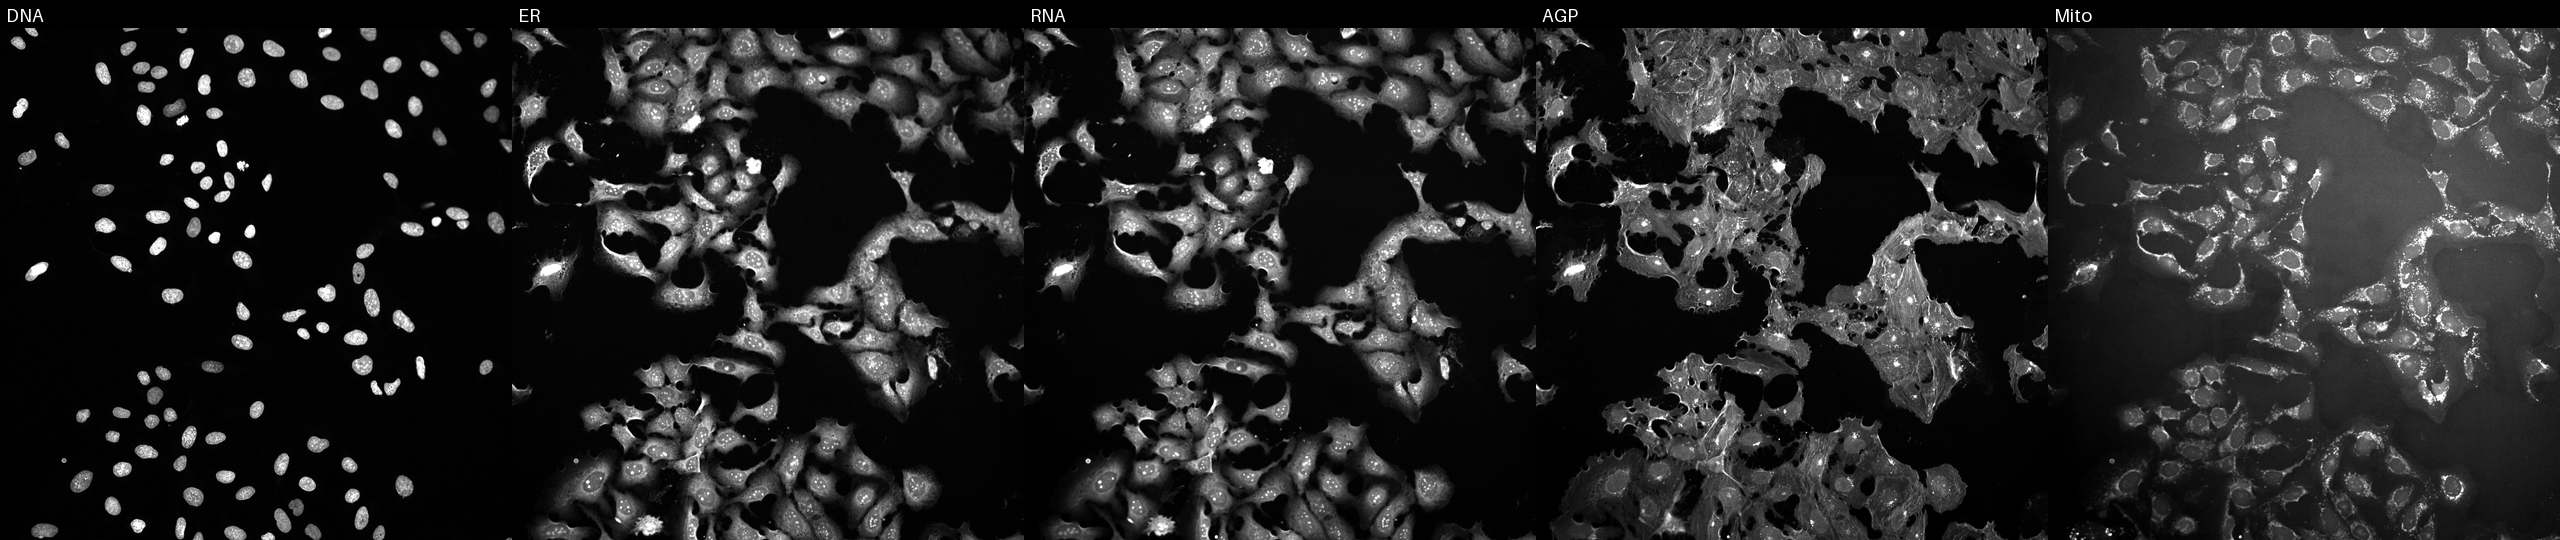
U2OS cells, Cell Painting assay, exposed to the positive-control compound FK-866 (JUMP id JCP2022_046054). The five panels, left to right, show Hoechst 33342, concanavalin A, SYTO 14, phalloidin and WGA, MitoTracker. Each panel is percentile-stretched 16-bit fluorescence.